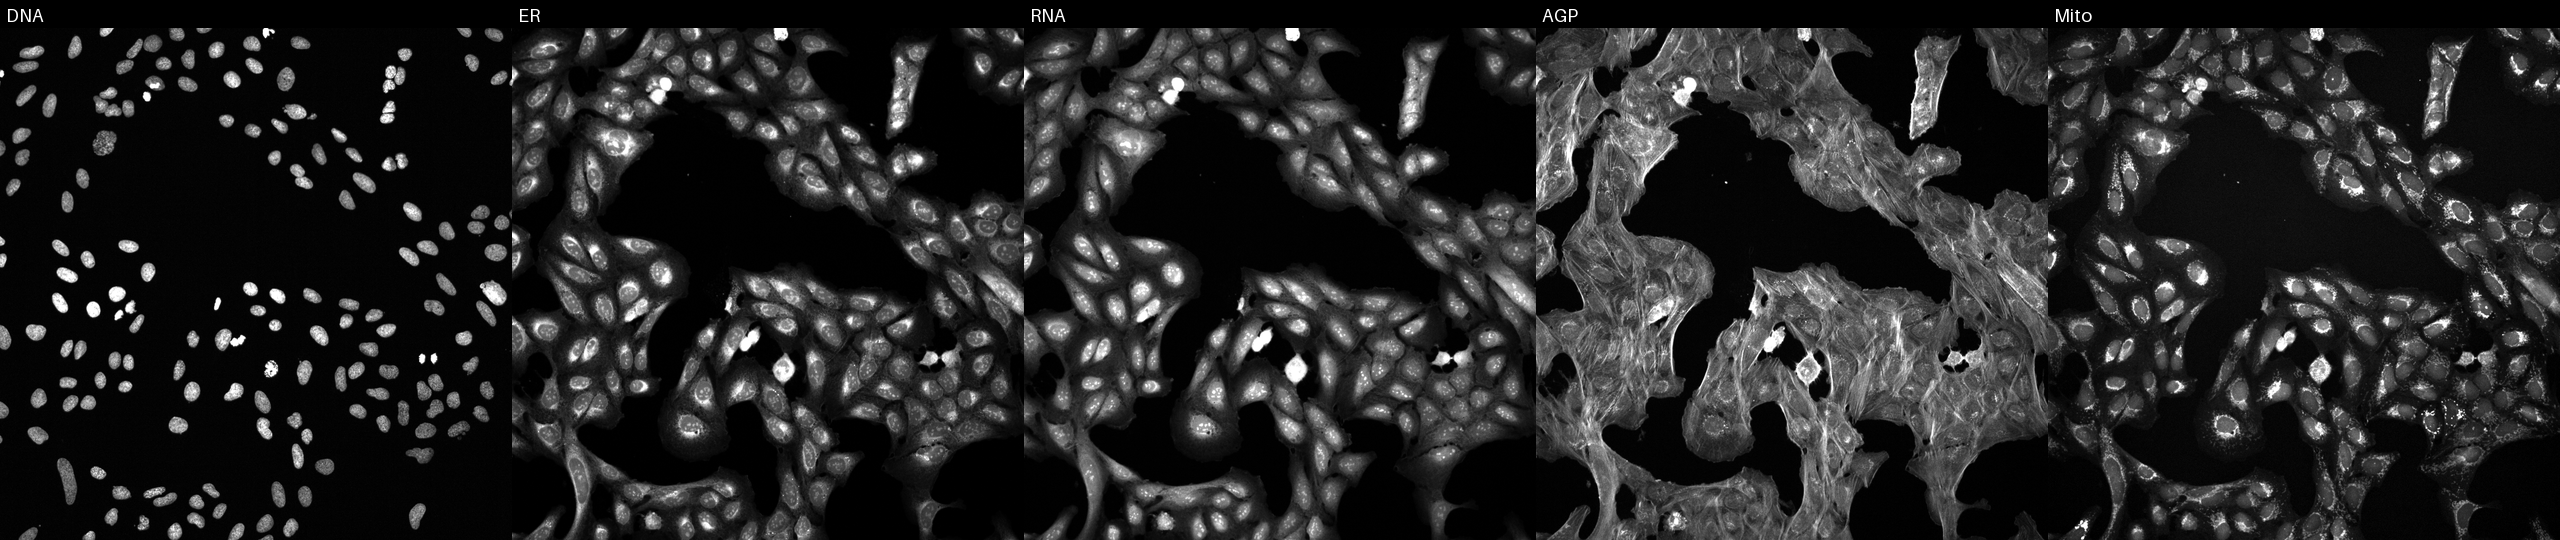
JUMP Cell Painting — TARGET2 plate. U2OS cells exposed to a small-molecule compound. The five panels, left to right, show DNA (nuclei); ER (endoplasmic reticulum); RNA (nucleoli and cytoplasmic RNA); AGP (actin cytoskeleton, Golgi, and plasma membrane); Mito (mitochondria).